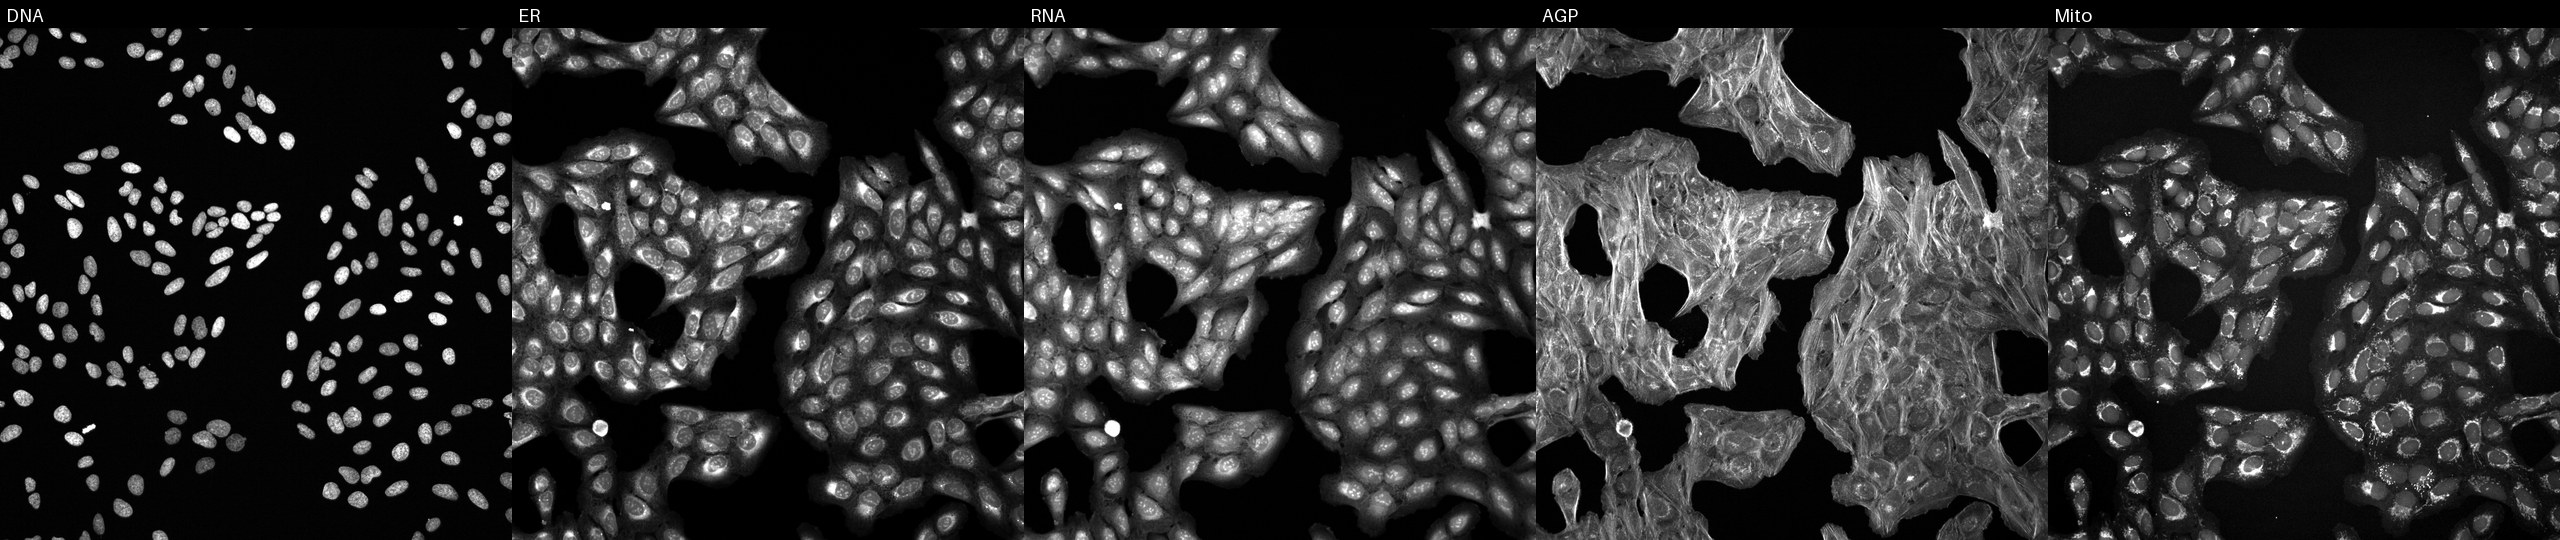
Panels show, left to right, DNA, ER, RNA, AGP, and Mito. U2OS osteosarcoma cells perturbed with a small-molecule compound (InChIKey QQWRCROJGHZHDL-UHFFFAOYSA-N) (JUMP id JCP2022_075309). Cell Painting assay, JUMP-CP dataset.